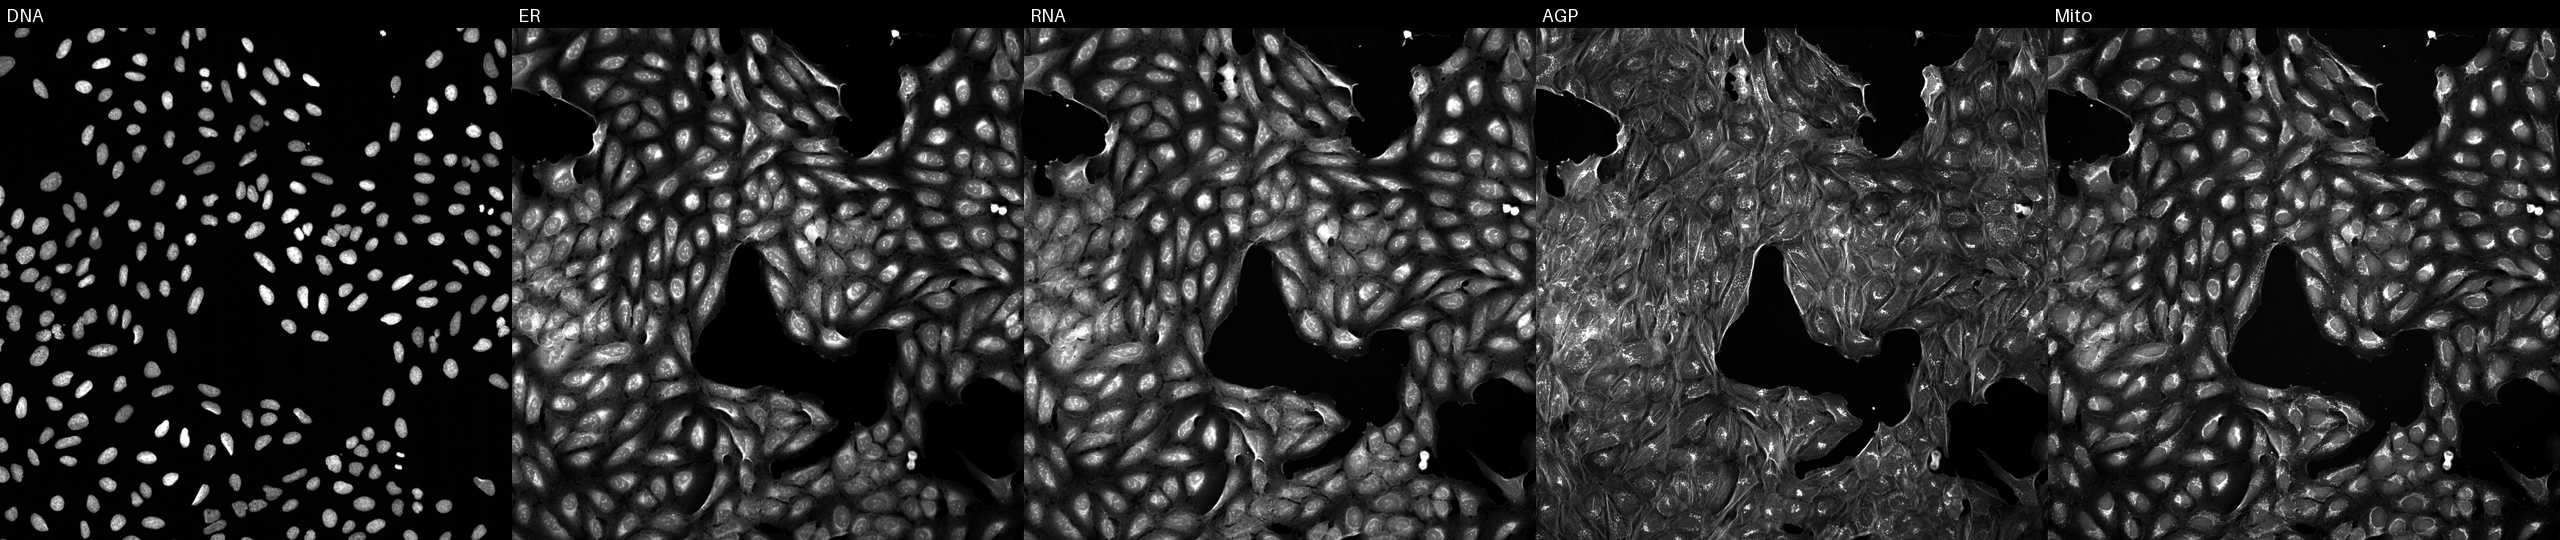
U2OS cells, Cell Painting assay, treated with a small-molecule compound (InChIKey TZSYGIVYQOVLPI-UHFFFAOYSA-N) (JUMP id JCP2022_087818). The five panels, left to right, show DNA (nuclei); ER (endoplasmic reticulum); RNA (nucleoli and cytoplasmic RNA); AGP (actin cytoskeleton, Golgi, and plasma membrane); Mito (mitochondria). Each panel is percentile-stretched 16-bit fluorescence. Source 5, plate APTJUM105, well A21.